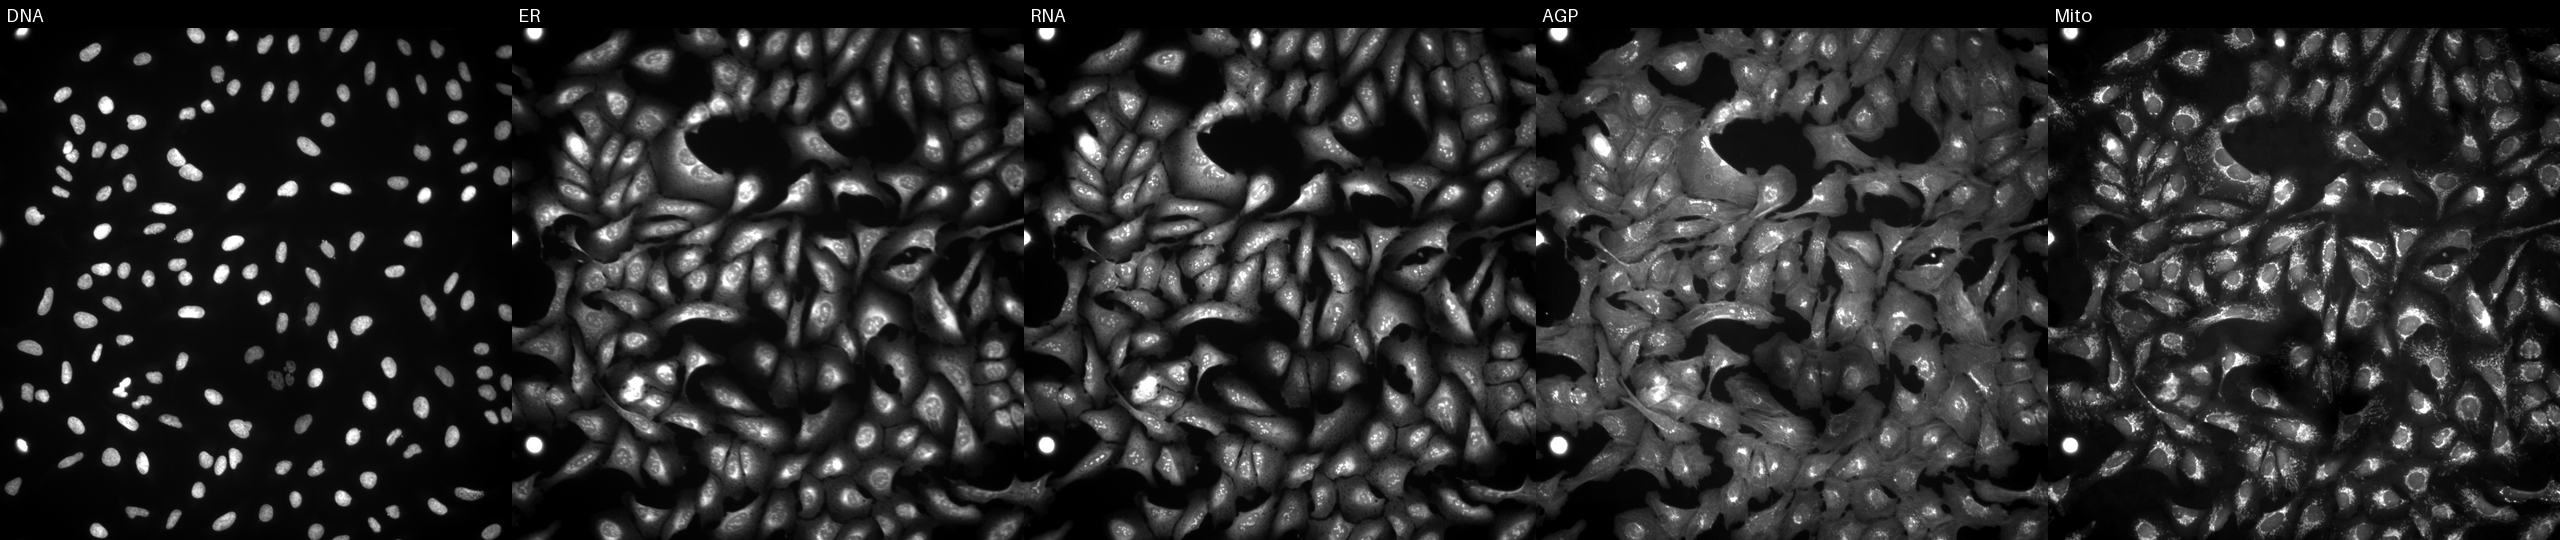
U2OS cells, Cell Painting assay, with CSNK2A1 overexpressed (ORF). From left to right: Hoechst 33342, concanavalin A, SYTO 14, phalloidin and WGA, MitoTracker. Each panel is percentile-stretched 16-bit fluorescence.